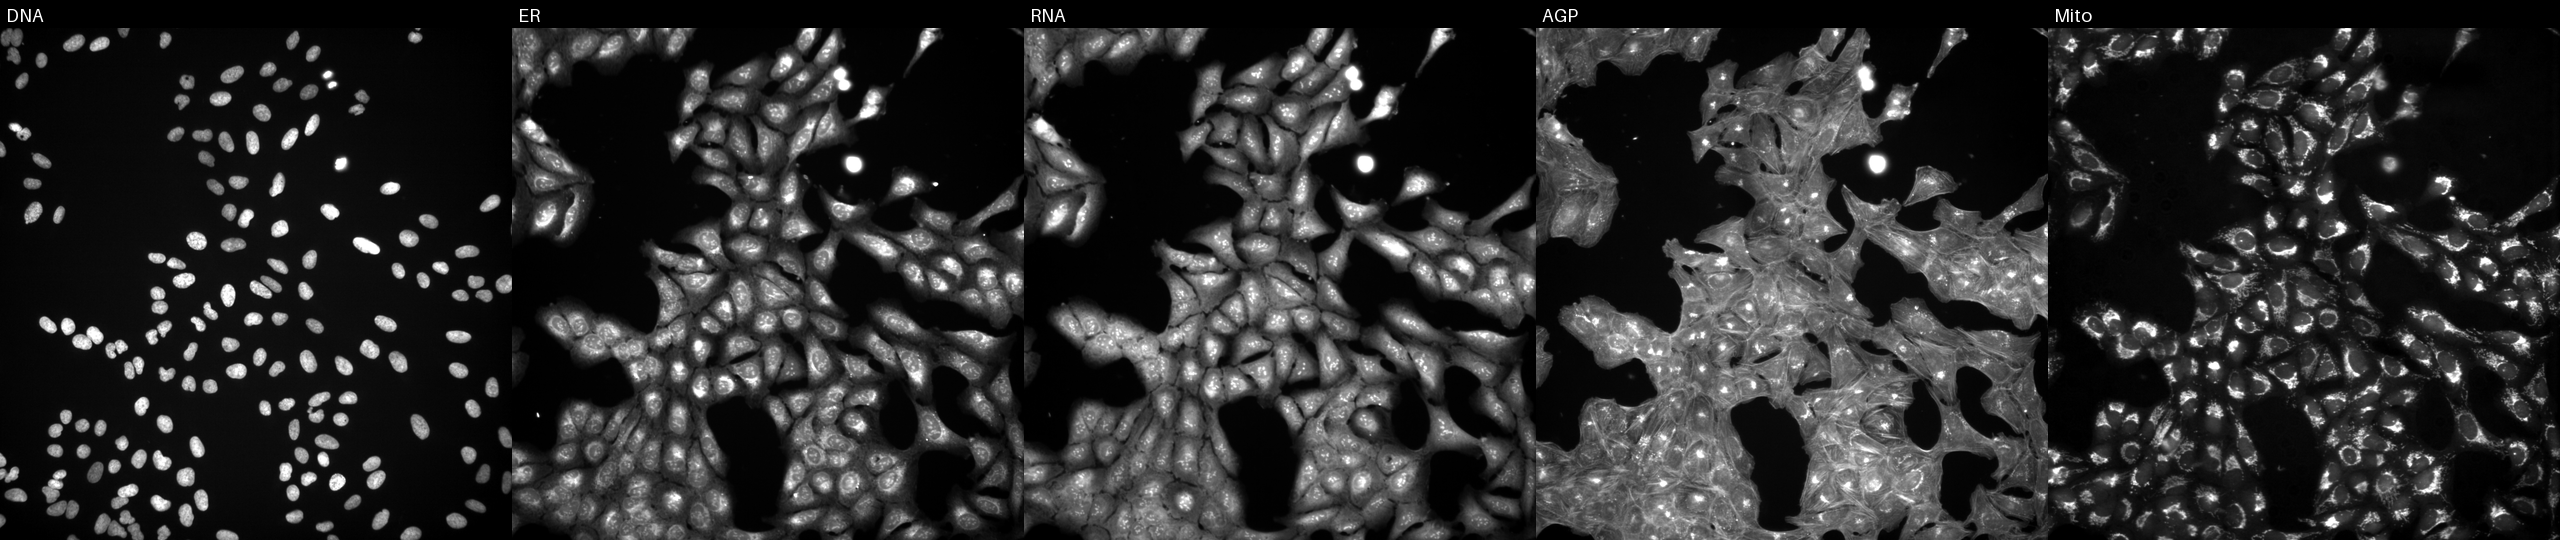
JUMP Cell Painting — TARGET2 plate. U2OS cells treated with DMSO vehicle only (negative control). From left to right: Hoechst 33342, concanavalin A, SYTO 14, phalloidin and WGA, MitoTracker.